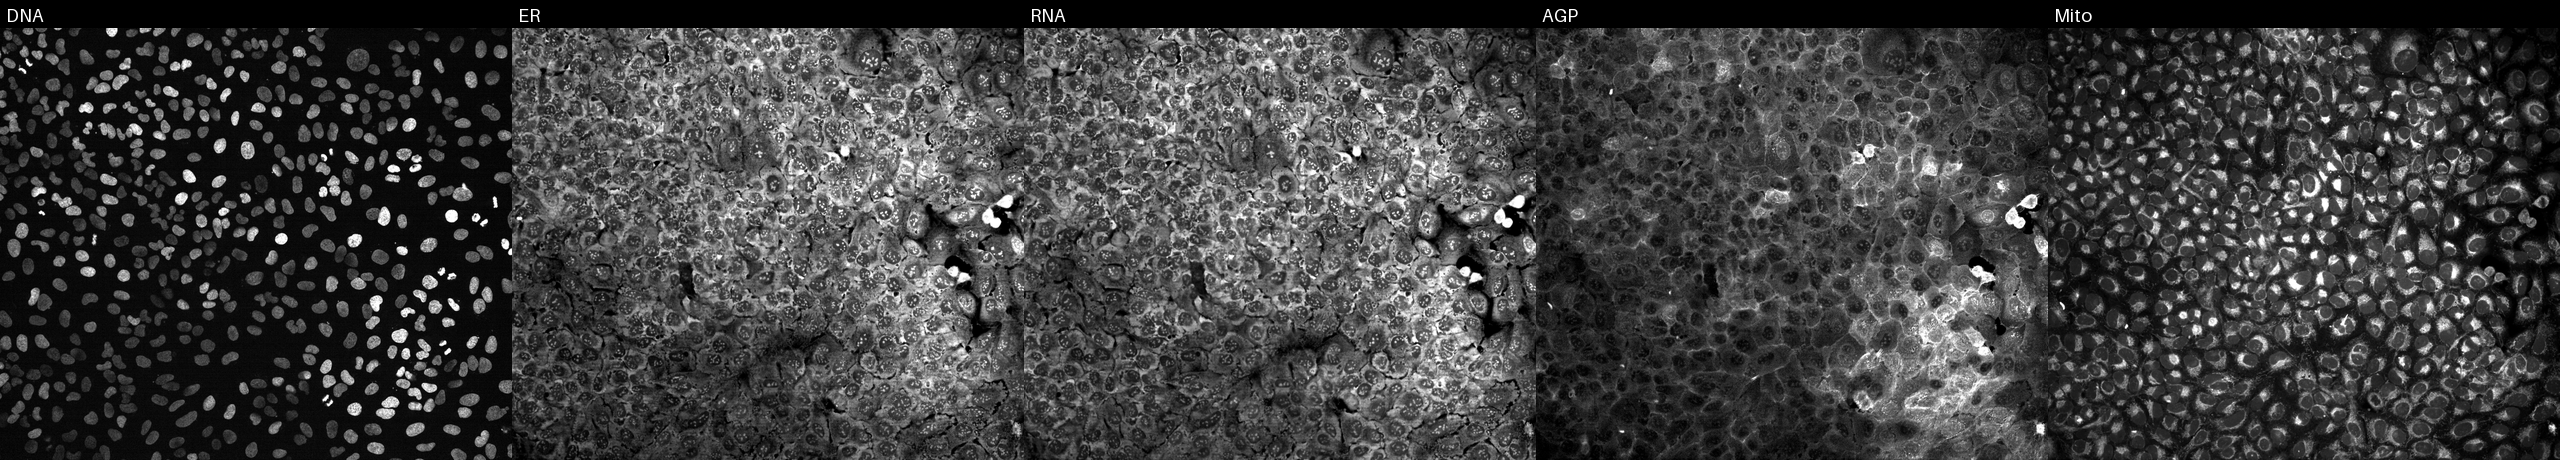
Five-channel Cell Painting image of U2OS cells with CCL14 knocked out by CRISPR (JUMP id JCP2022_801102). Channels (left→right): Hoechst 33342, concanavalin A, SYTO 14, phalloidin and WGA, MitoTracker. Source 13, plate CP-CC9-R2-01, well A18.